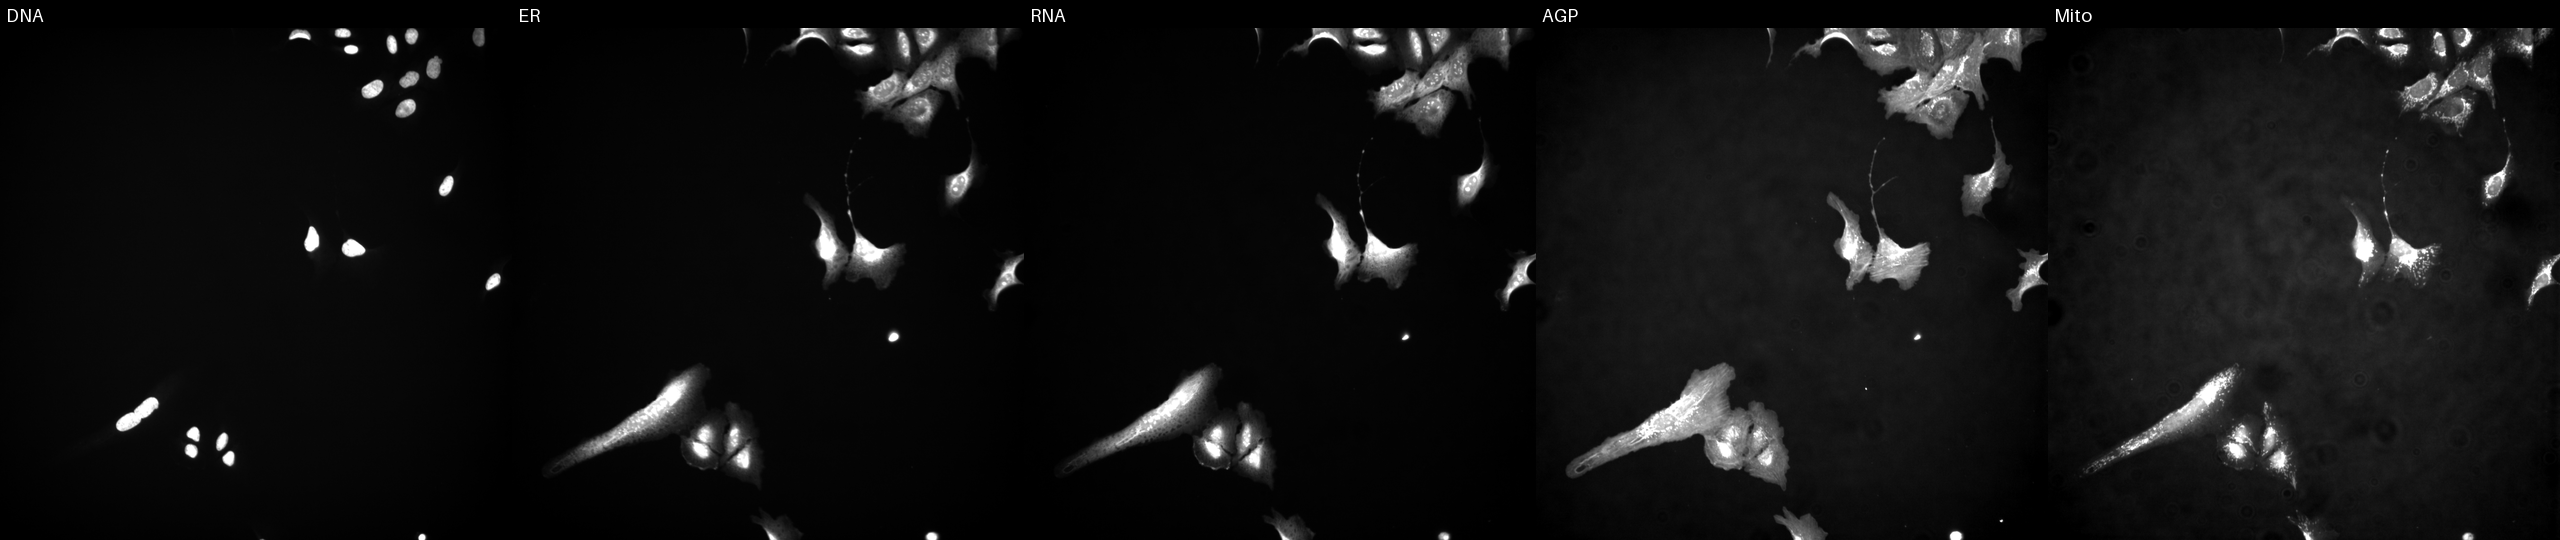
Panels show, left to right, DNA (nuclei); ER (endoplasmic reticulum); RNA (nucleoli and cytoplasmic RNA); AGP (actin cytoskeleton, Golgi, and plasma membrane); Mito (mitochondria). U2OS osteosarcoma cells transduced with an ORF construct for STK19. Cell Painting assay, JUMP-CP dataset. Source 4, plate BR00123945, well M13.